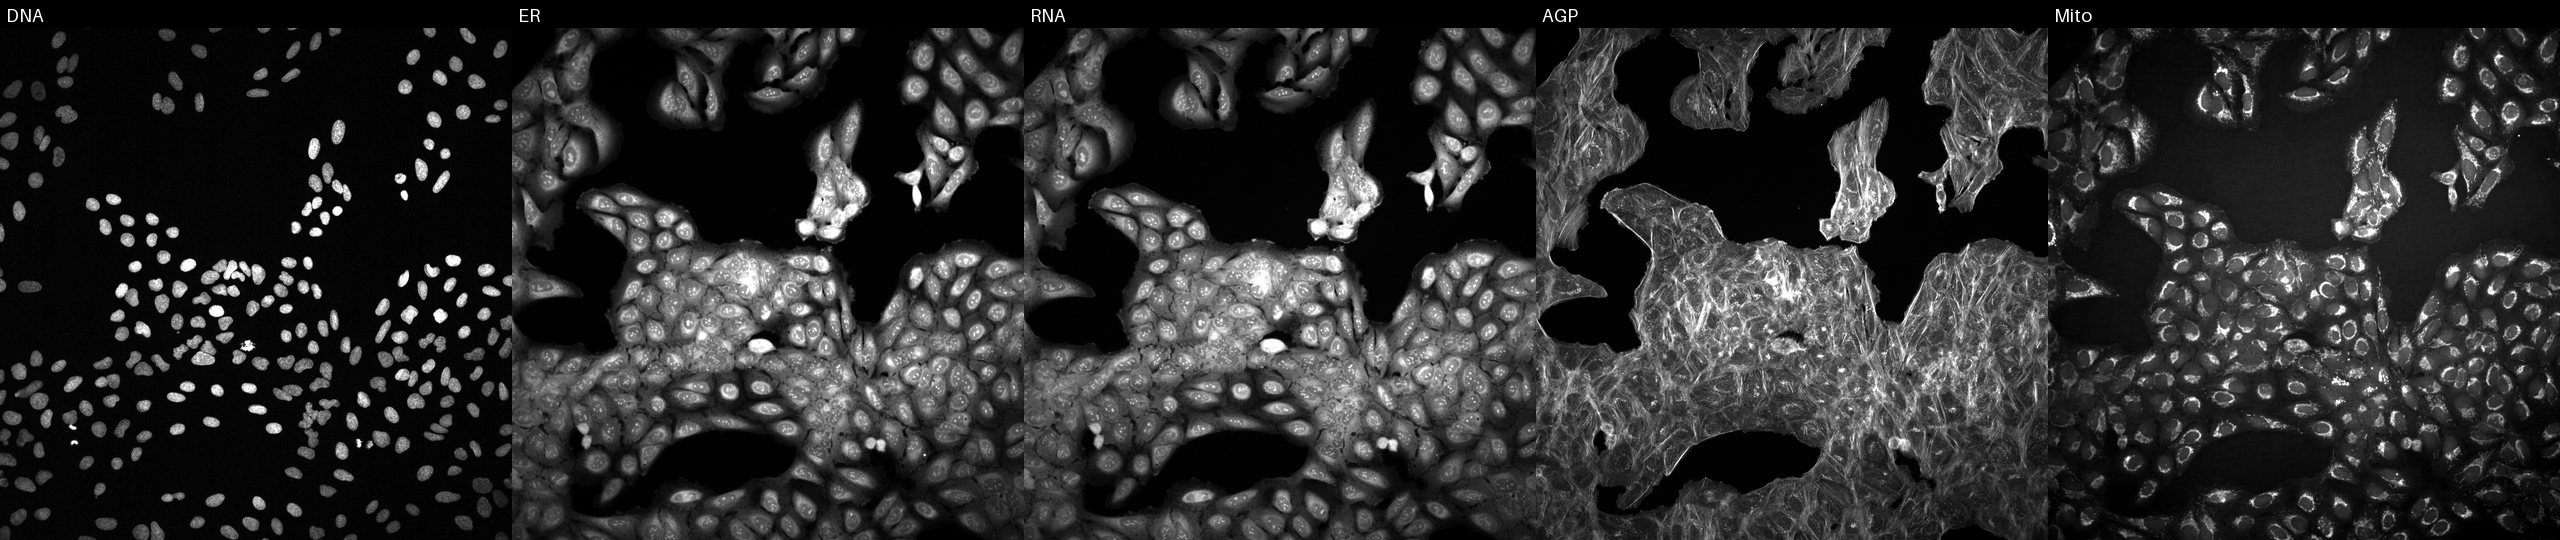
Panels show, left to right, Hoechst 33342, concanavalin A, SYTO 14, phalloidin and WGA, MitoTracker. U2OS osteosarcoma cells perturbed with a small-molecule compound (InChIKey ULXFRQDYBSMFKZ-UHFFFAOYSA-N) (JUMP id JCP2022_090046). Cell Painting assay, JUMP-CP dataset. Source 2, plate 1053601763, well C11.